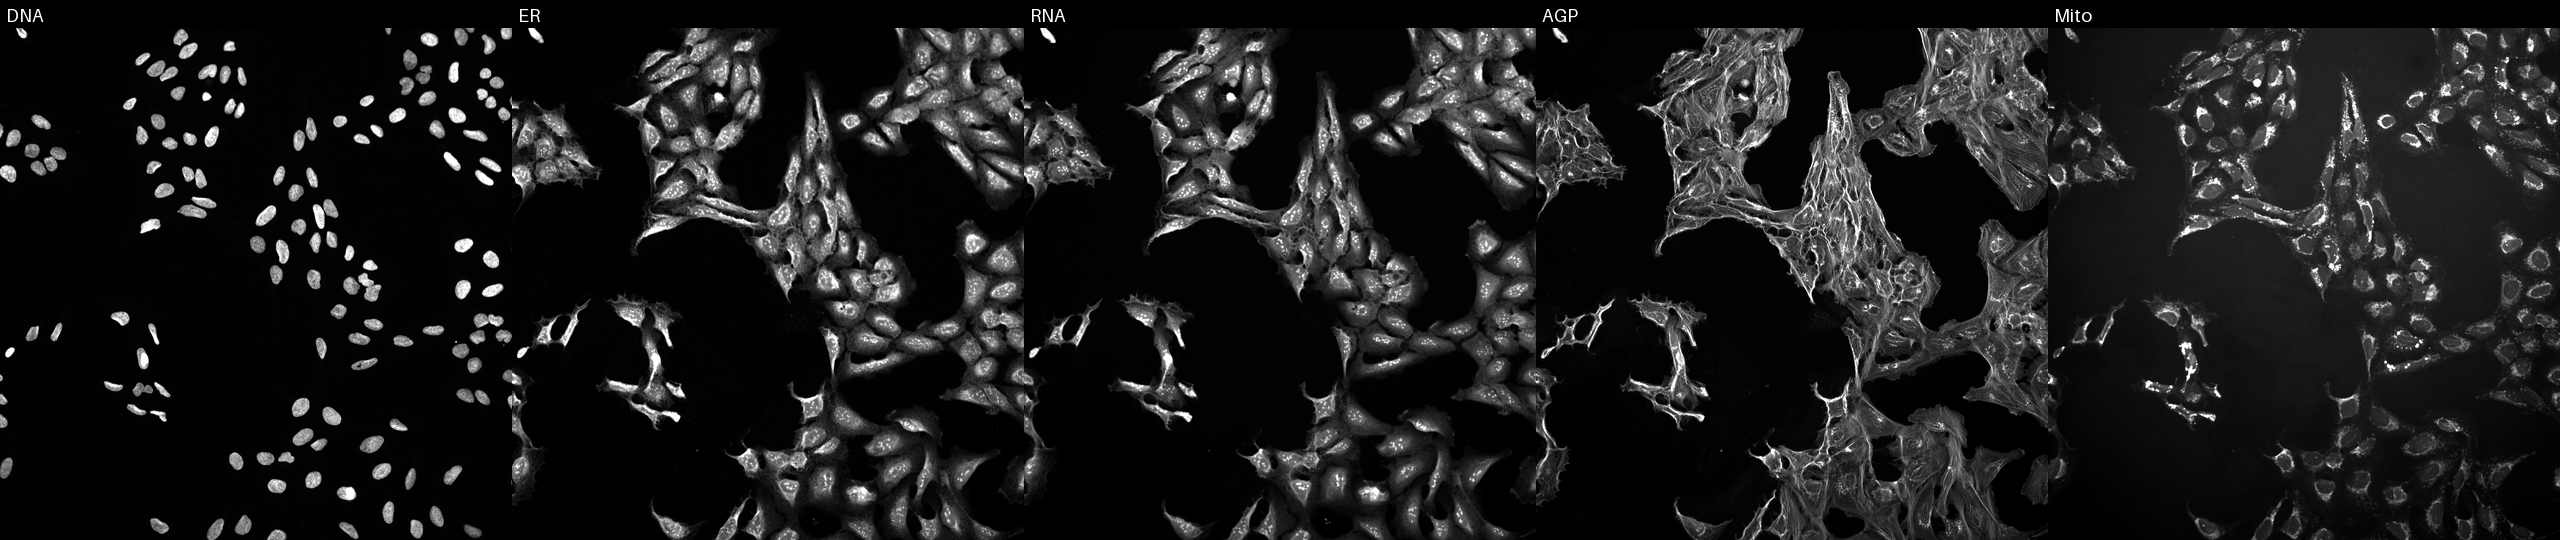
Channels (left→right): DNA (nuclei); ER (endoplasmic reticulum); RNA (nucleoli and cytoplasmic RNA); AGP (actin cytoskeleton, Golgi, and plasma membrane); Mito (mitochondria). U2OS osteosarcoma cells treated with DMSO vehicle only (negative control). Cell Painting assay, JUMP-CP dataset. Source 10, plate Dest210726-160150, well D06.